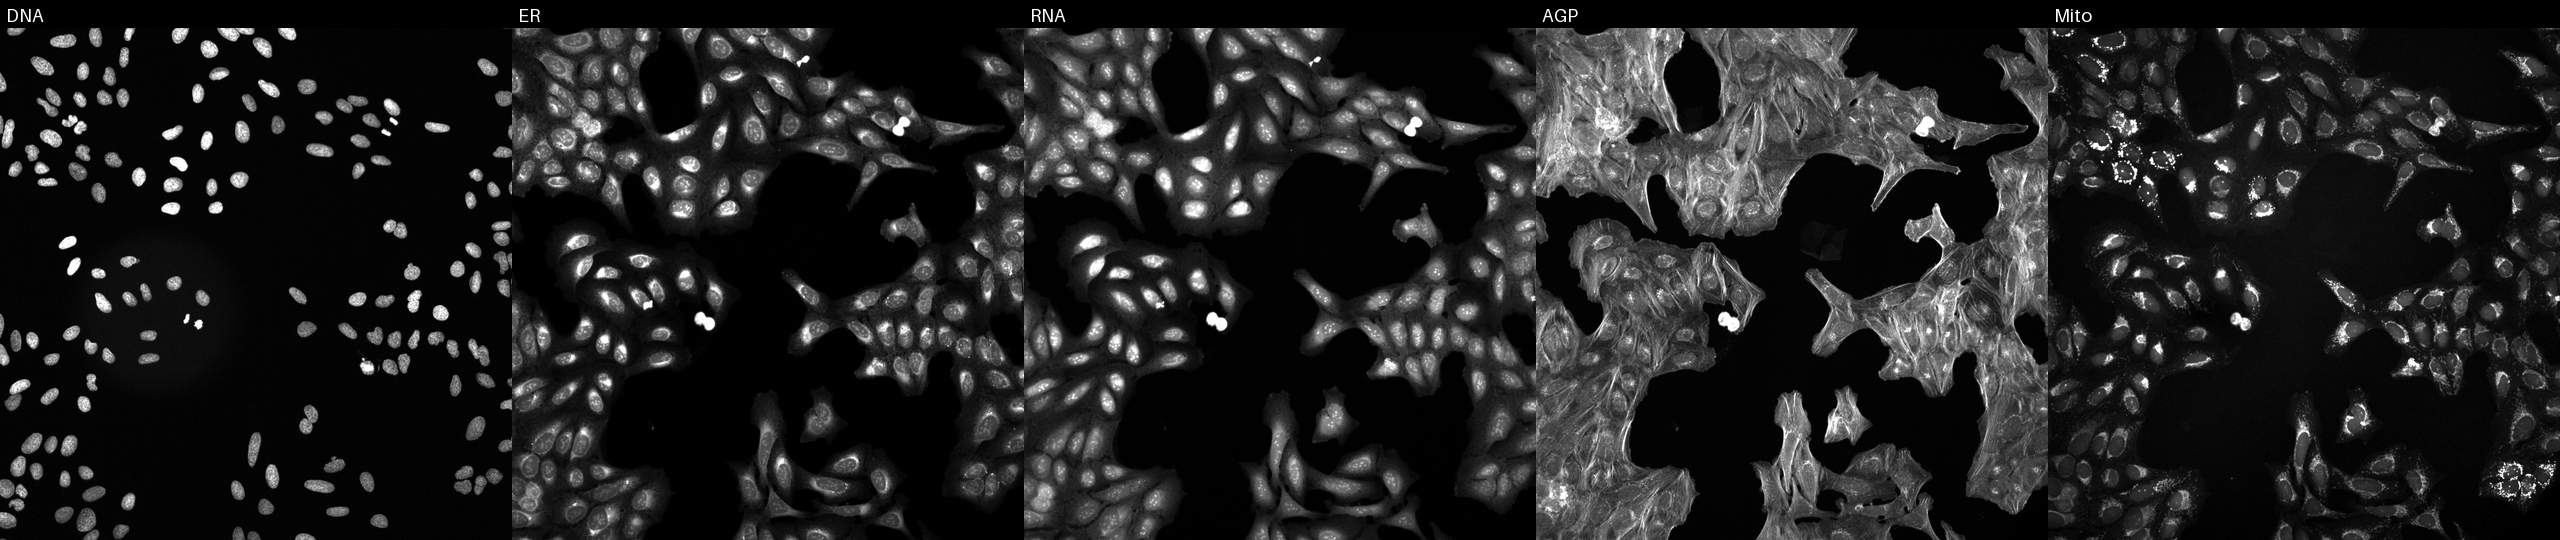
JUMP Cell Painting — TARGET2 plate. U2OS cells treated with a small-molecule compound [SMILES: CCCCOc1cc(CC2CNC(=O)N2)ccc1OC] (JUMP id JCP2022_067887). Channels (left→right): Hoechst 33342, concanavalin A, SYTO 14, phalloidin and WGA, MitoTracker.